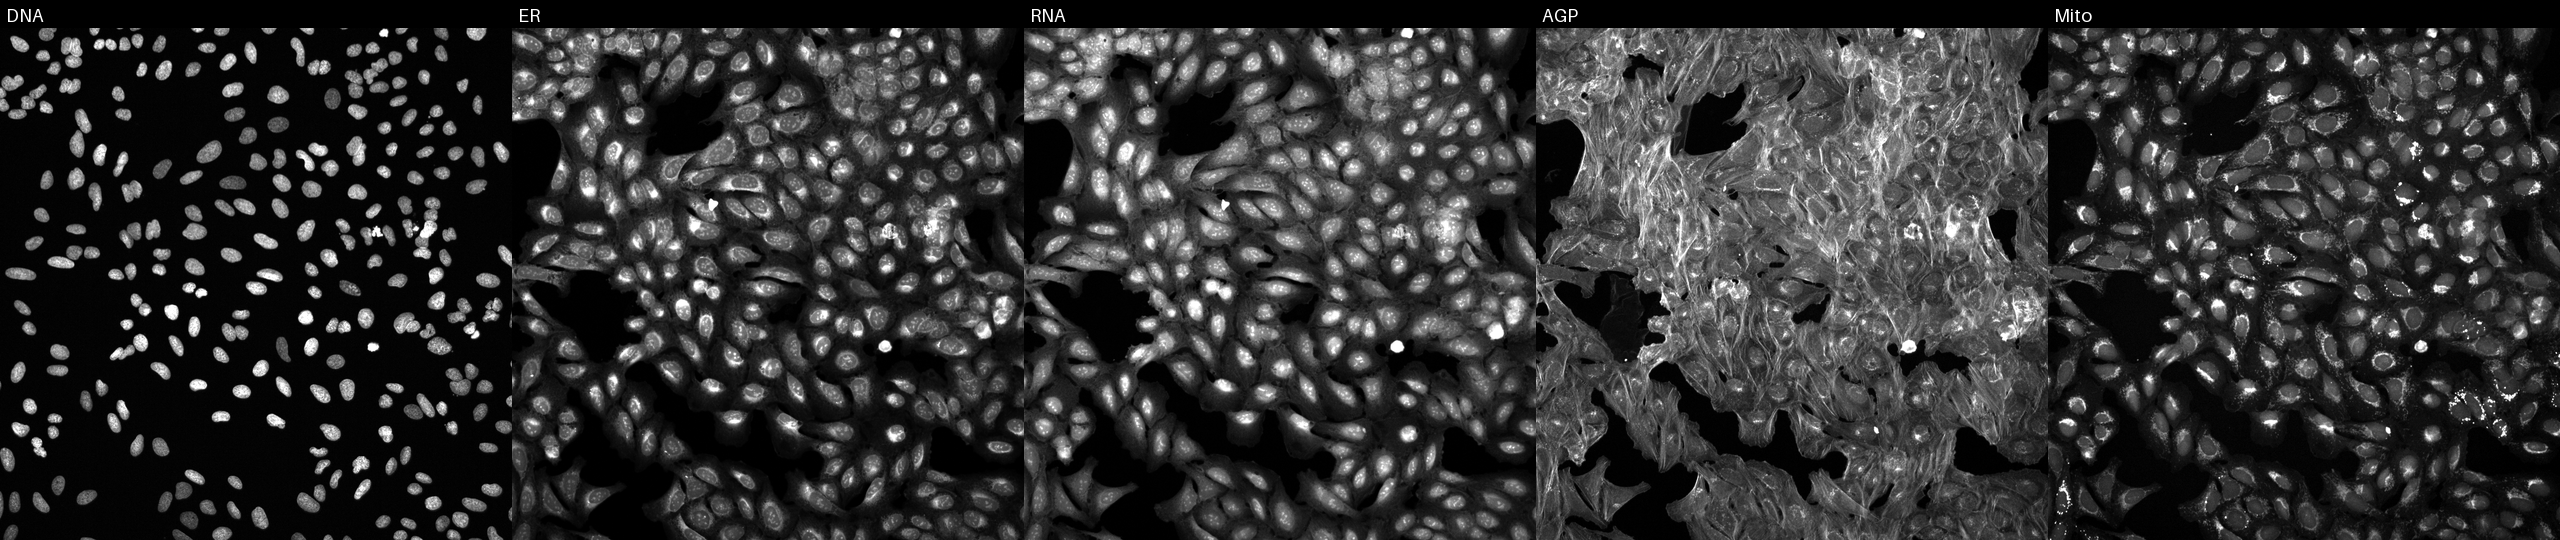
JUMP Cell Painting — TARGET2 plate. U2OS cells treated with TC-S-7004 (positive-control compound) (JUMP id JCP2022_012818). The five panels, left to right, show Hoechst 33342, concanavalin A, SYTO 14, phalloidin and WGA, MitoTracker.